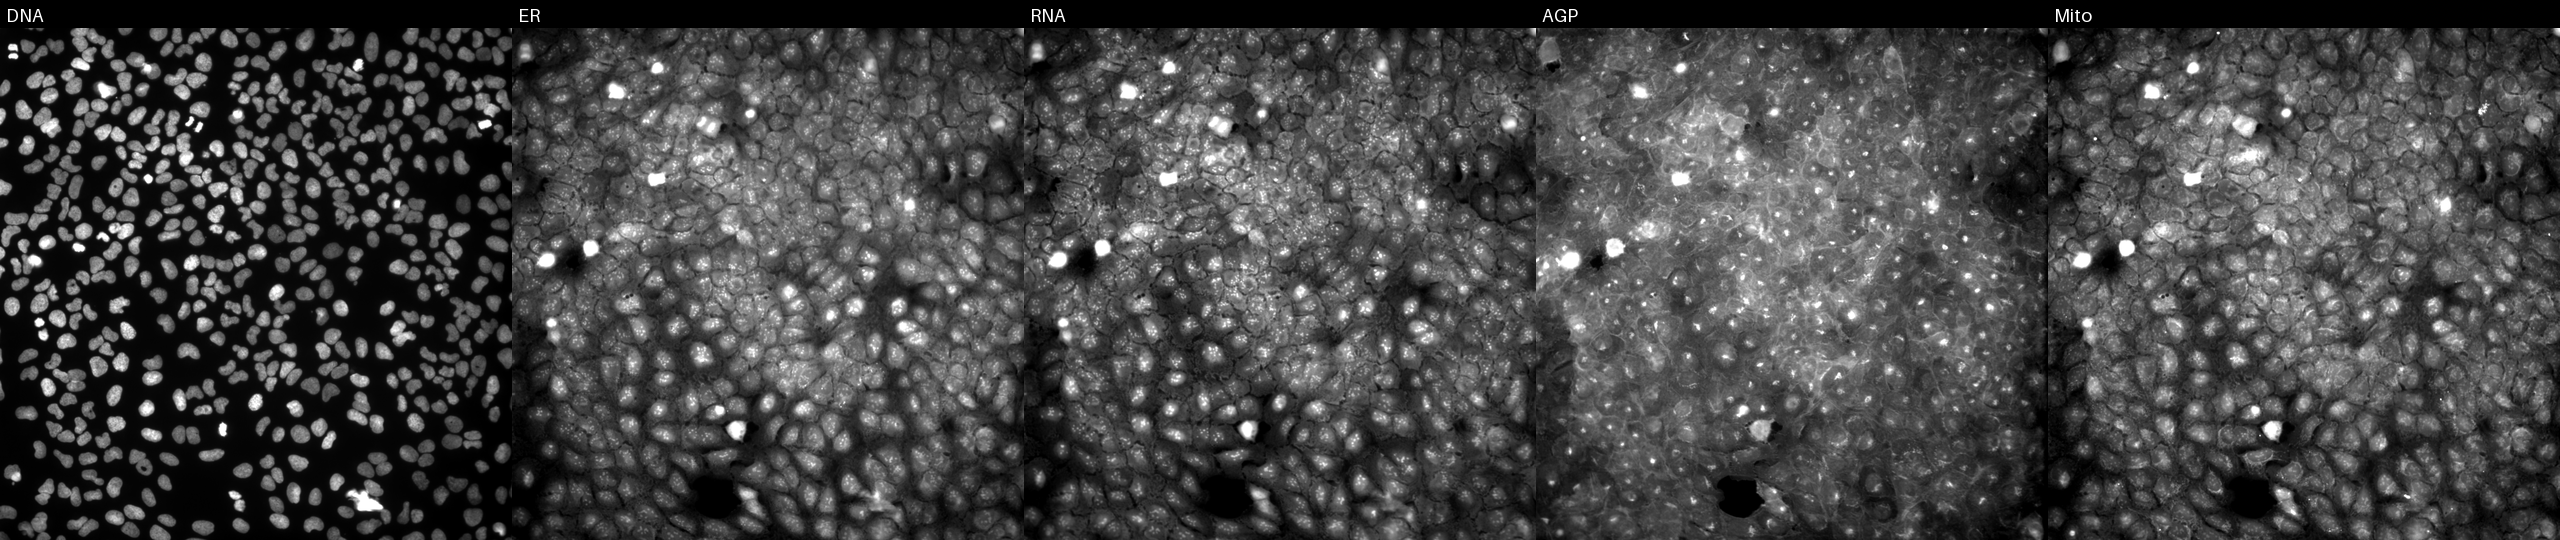
From left to right: DNA, ER, RNA, AGP, and Mito. U2OS osteosarcoma cells exposed to a small-molecule compound (InChIKey ZNQVFAOSZKQCHC-UHFFFAOYSA-N) (JUMP id JCP2022_114494). Cell Painting assay, JUMP-CP dataset.